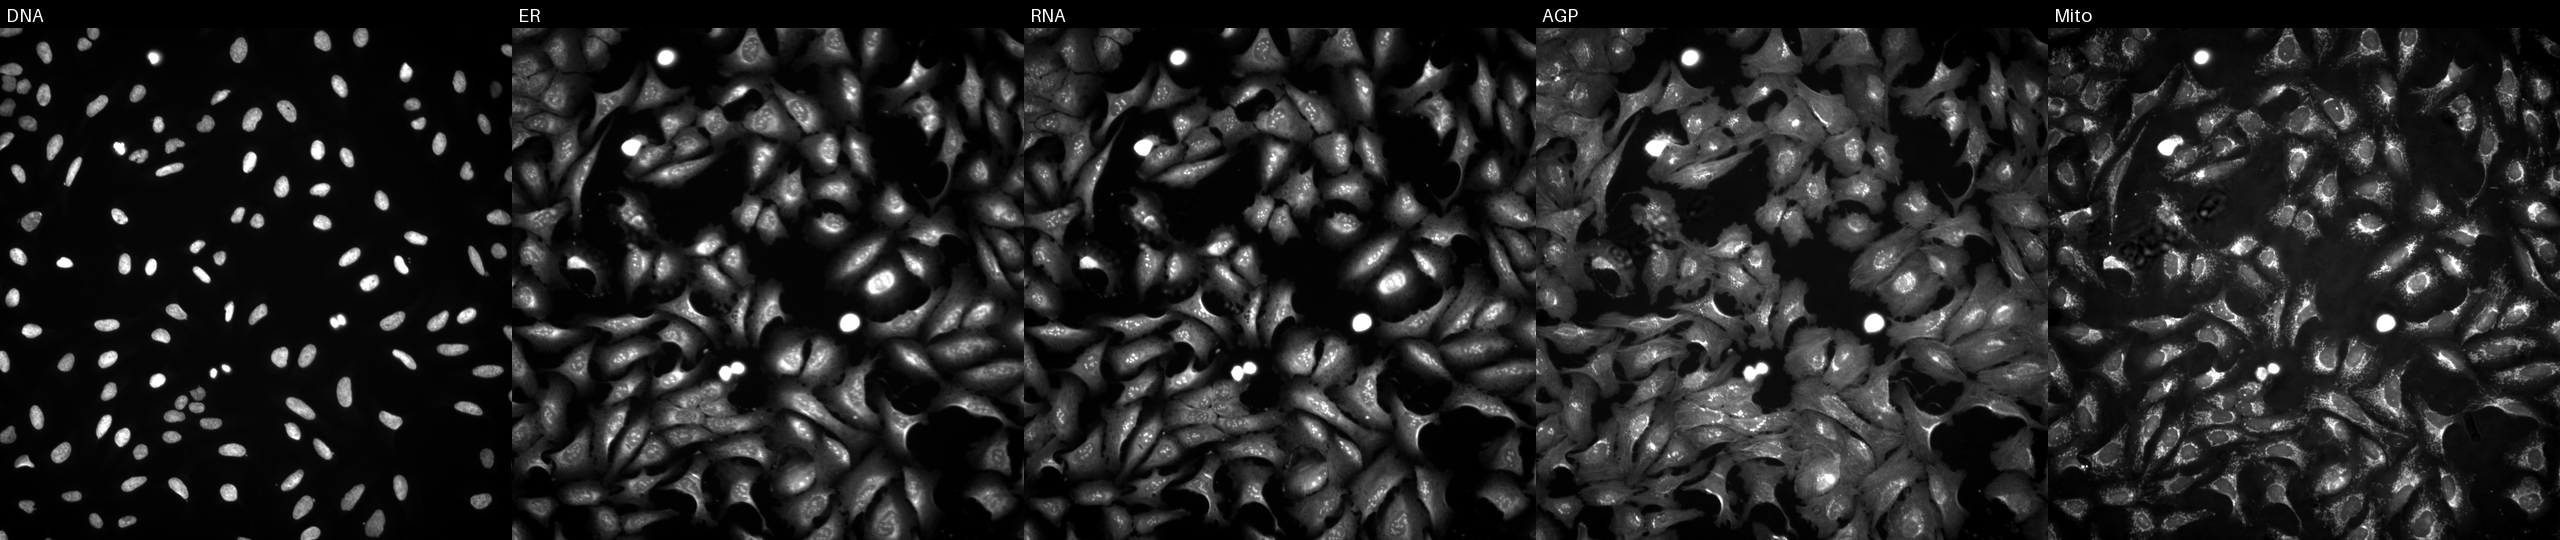
U2OS cells, Cell Painting assay, with RND3 overexpressed (ORF) (JUMP id JCP2022_900095). Channels (left→right): DNA, ER, RNA, AGP, and Mito. Each panel is percentile-stretched 16-bit fluorescence.